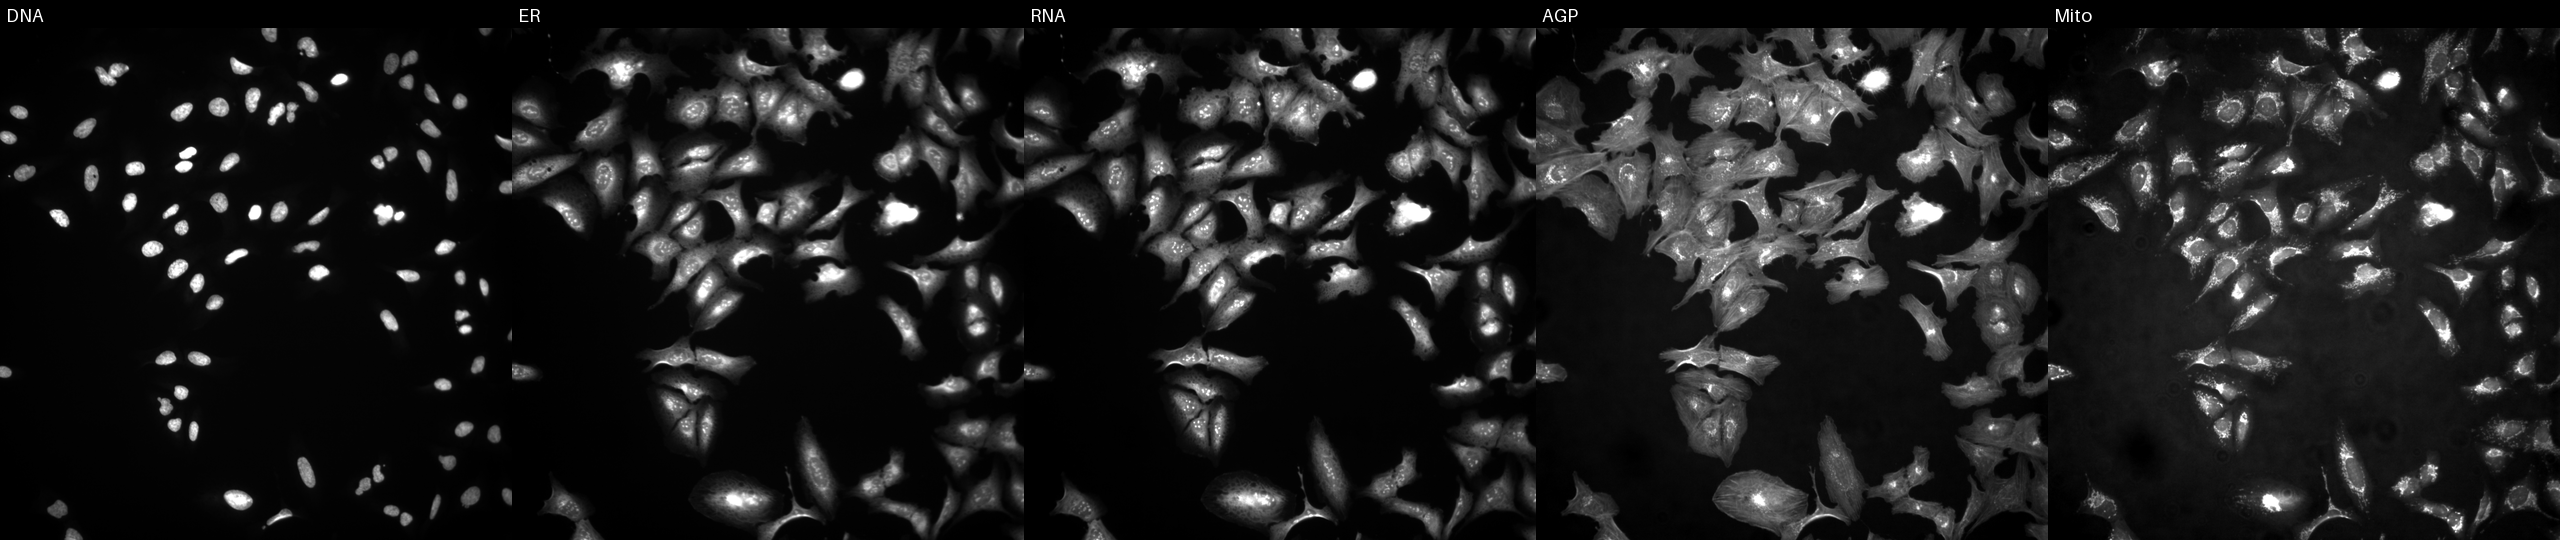
The five panels, left to right, show DNA (nuclei); ER (endoplasmic reticulum); RNA (nucleoli and cytoplasmic RNA); AGP (actin cytoskeleton, Golgi, and plasma membrane); Mito (mitochondria). U2OS osteosarcoma cells with TRIM37 overexpressed (ORF). Cell Painting assay, JUMP-CP dataset.